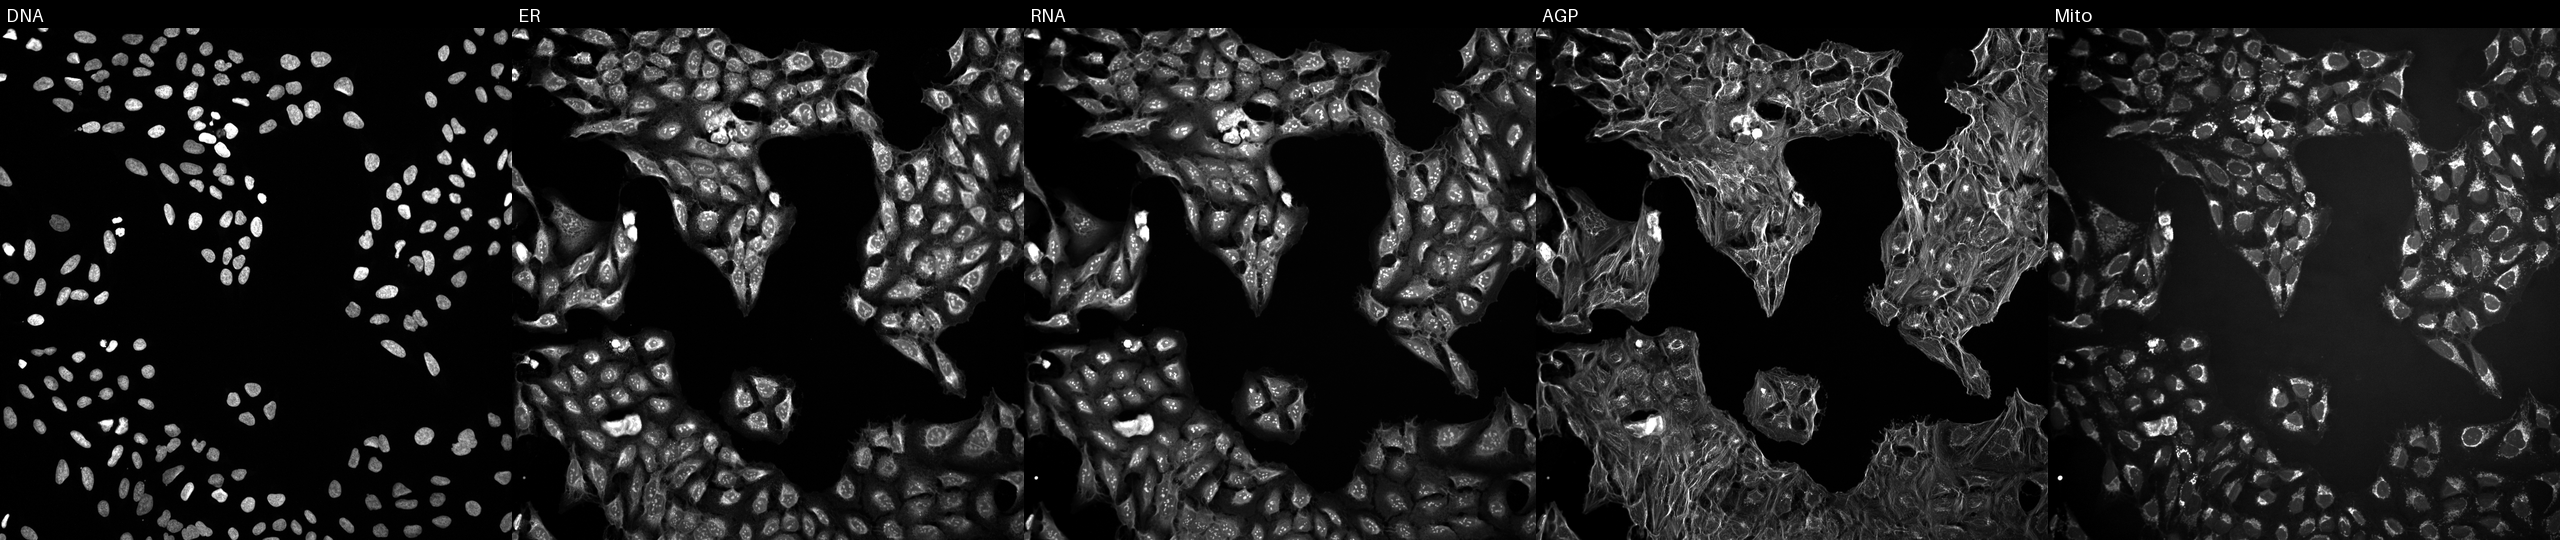
This image strip shows the five Cell Painting channels for a single field of U2OS cells exposed to DMSO alone as a negative control. Channels (left→right): Hoechst 33342, concanavalin A, SYTO 14, phalloidin and WGA, MitoTracker.